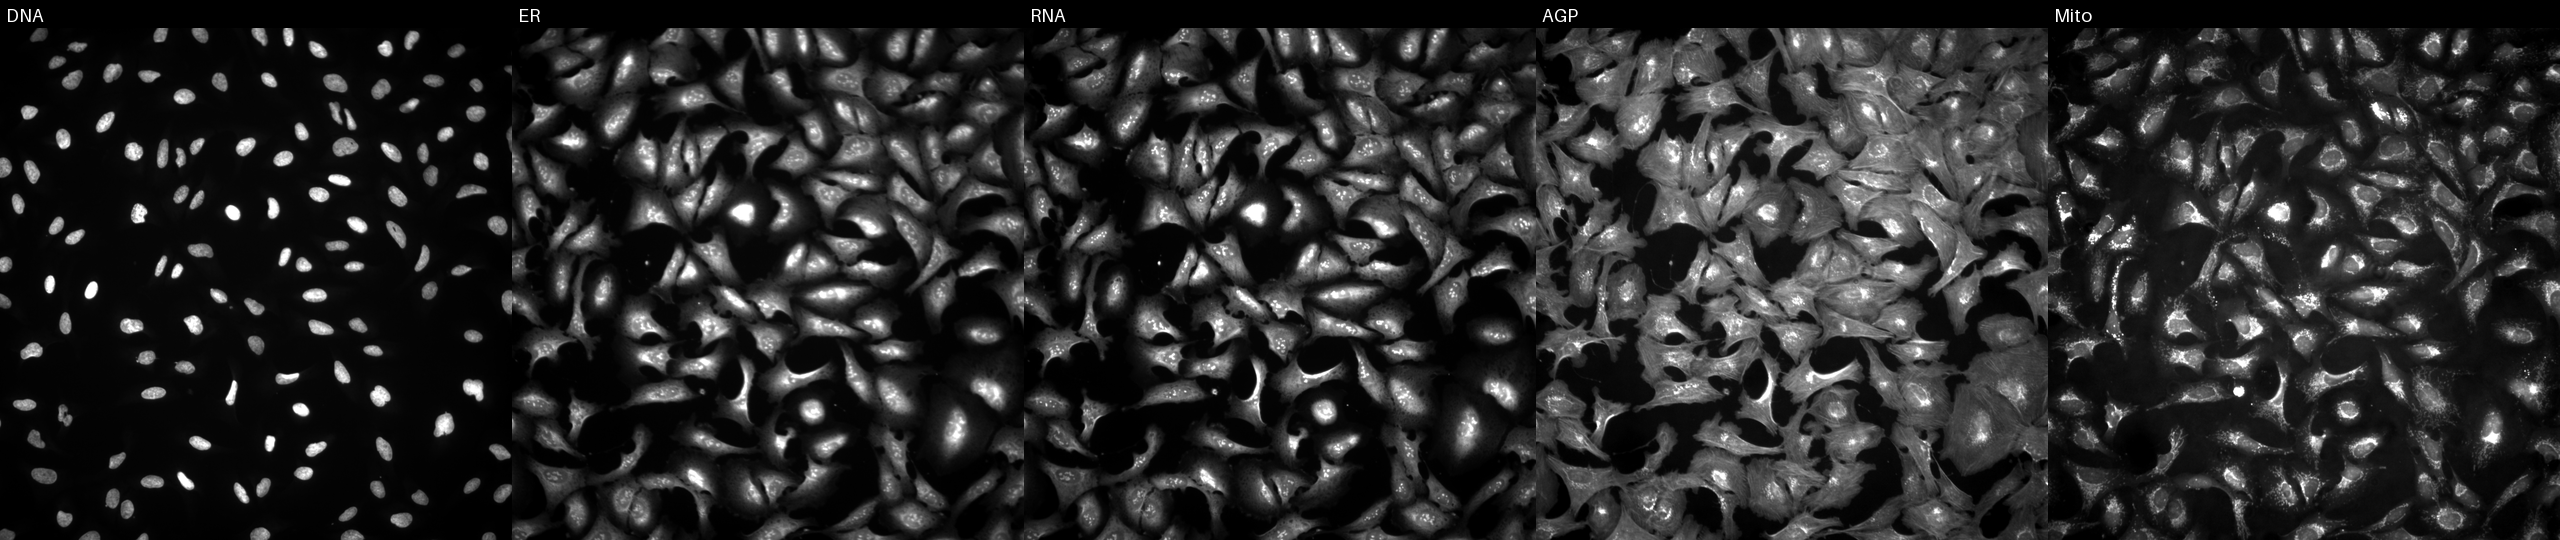
From left to right: Hoechst 33342, concanavalin A, SYTO 14, phalloidin and WGA, MitoTracker. U2OS osteosarcoma cells overexpressing GPR21 via ORF transduction. Cell Painting assay, JUMP-CP dataset.